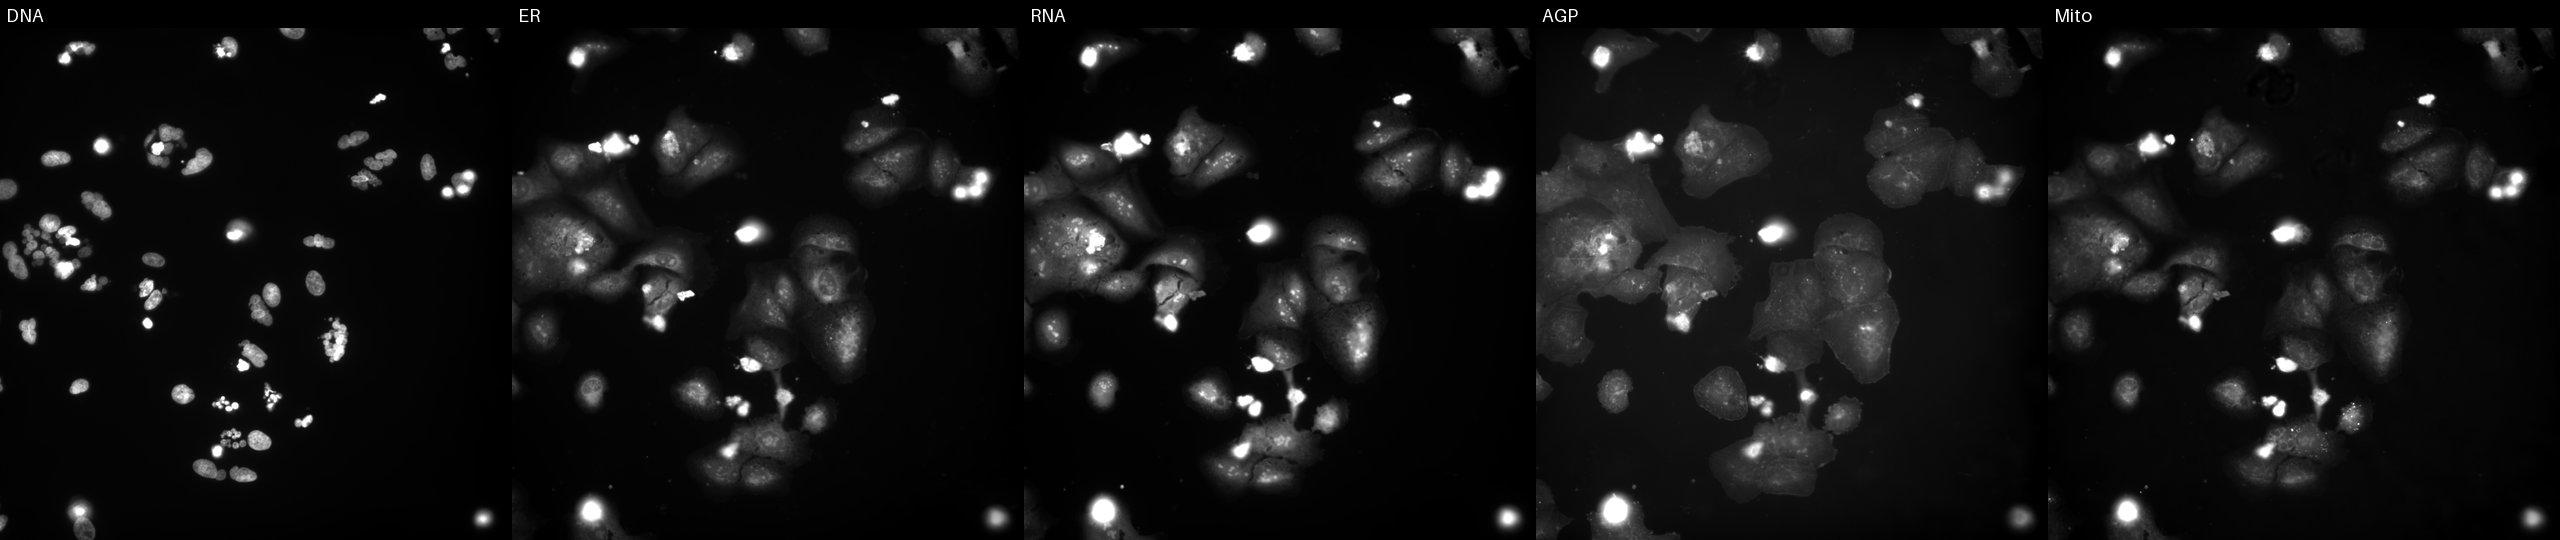
Panels show, left to right, Hoechst 33342, concanavalin A, SYTO 14, phalloidin and WGA, MitoTracker. U2OS osteosarcoma cells exposed to a small-molecule compound (InChIKey SEACXRZKDQQCDM-UHFFFAOYSA-N). Cell Painting assay, JUMP-CP dataset. Source 9, plate GR00003381, well Y45.